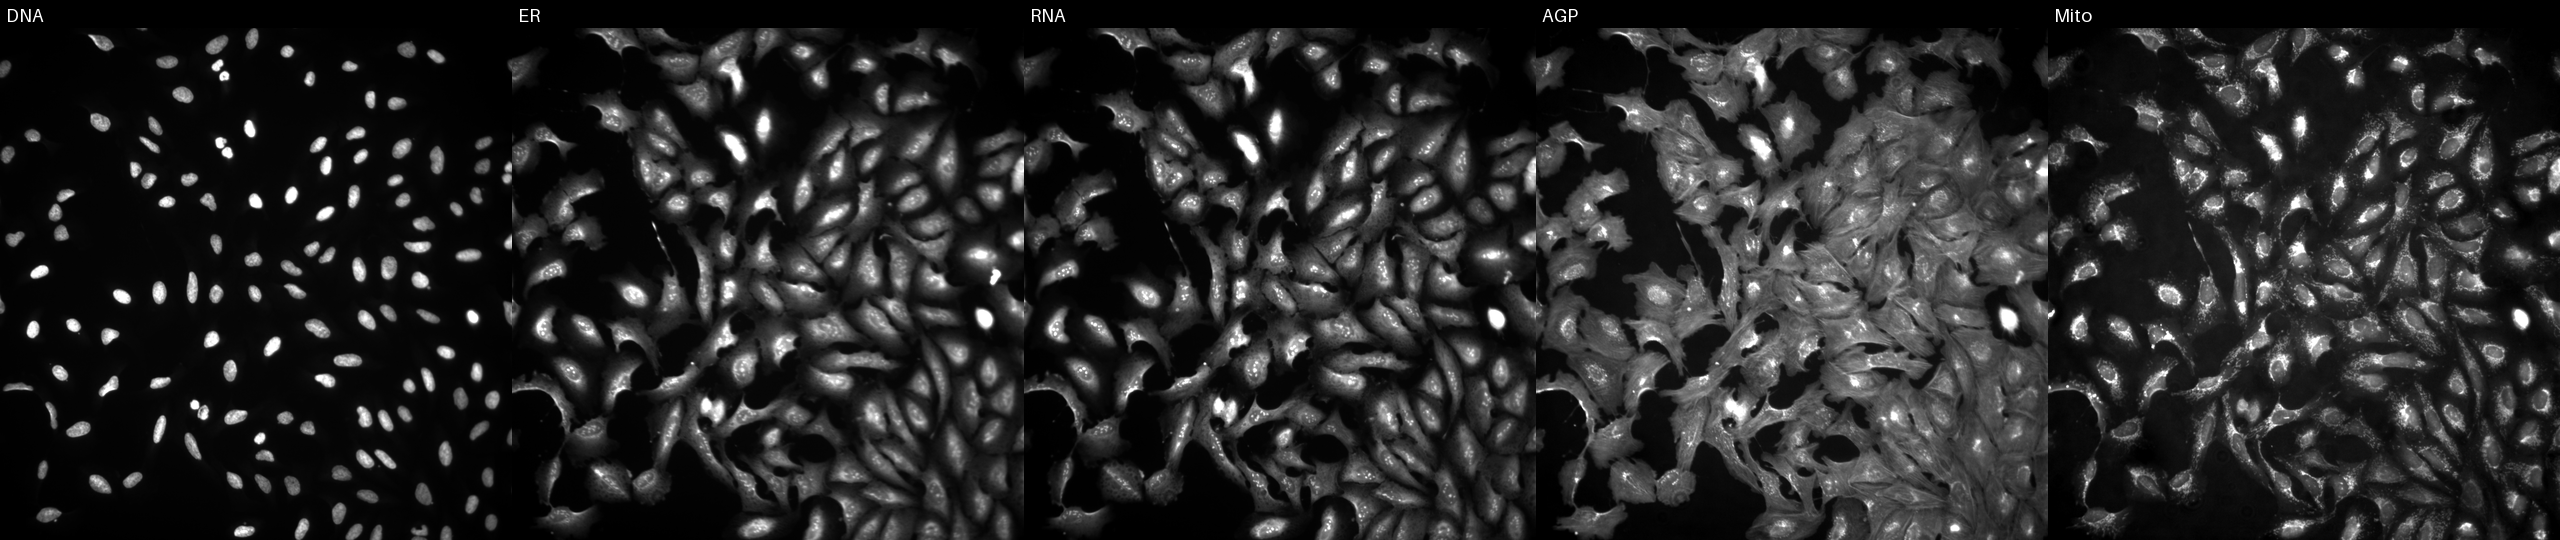
From left to right: DNA (nuclei); ER (endoplasmic reticulum); RNA (nucleoli and cytoplasmic RNA); AGP (actin cytoskeleton, Golgi, and plasma membrane); Mito (mitochondria). U2OS osteosarcoma cells transduced with an ORF construct for LAGE3. Cell Painting assay, JUMP-CP dataset. Source 4, plate BR00124784, well H22.